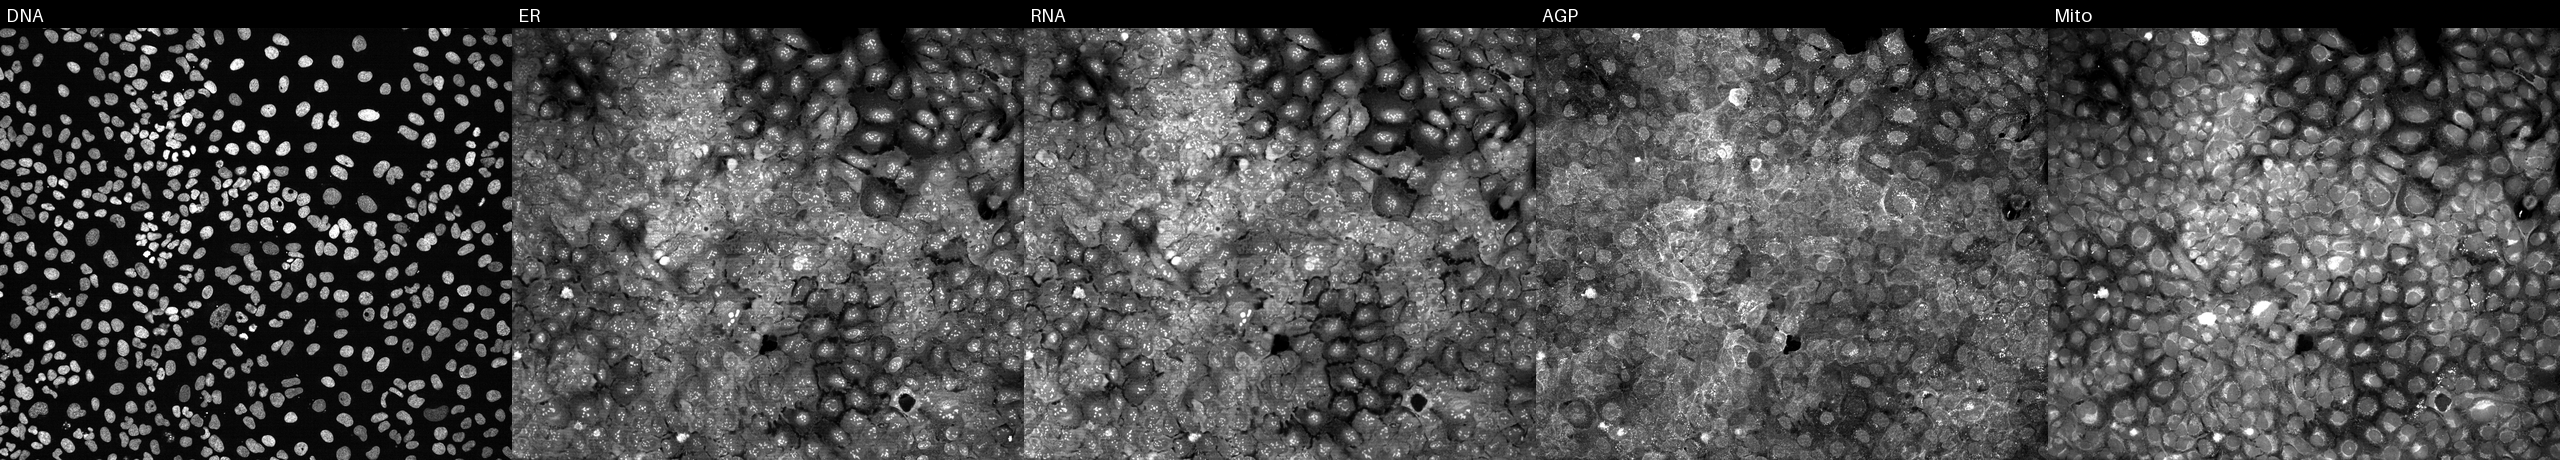
Five-channel Cell Painting image of U2OS cells with SLC9A9 knocked out by CRISPR (JUMP id JCP2022_806599). Panels show, left to right, DNA (nuclei); ER (endoplasmic reticulum); RNA (nucleoli and cytoplasmic RNA); AGP (actin cytoskeleton, Golgi, and plasma membrane); Mito (mitochondria).